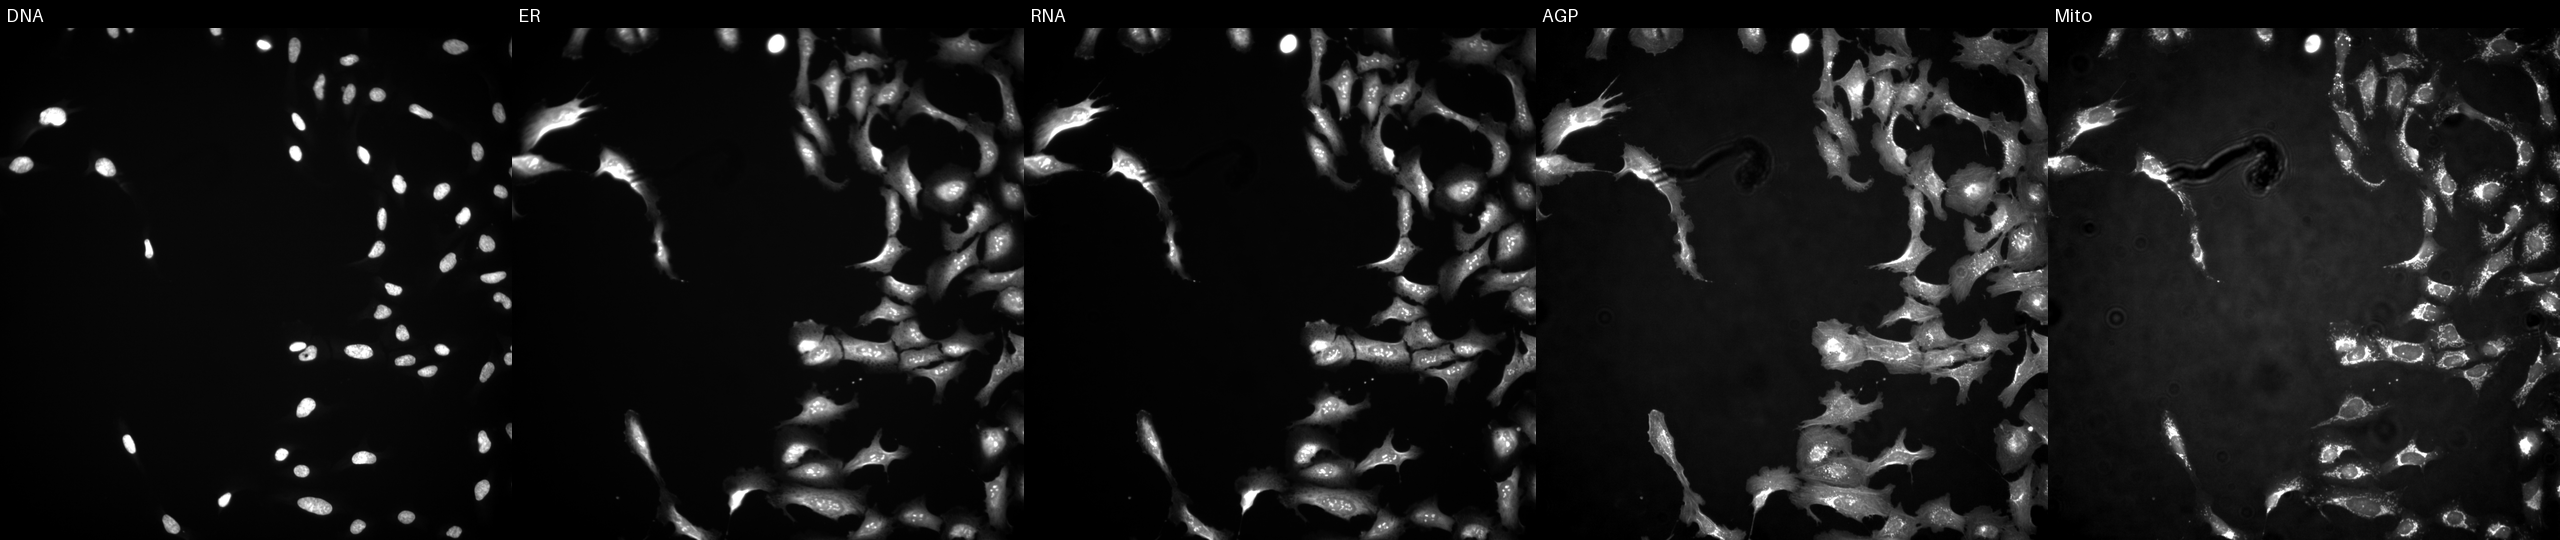
JUMP Cell Painting — ORF plate. U2OS cells overexpressing OLIG3 via ORF transduction (JUMP id JCP2022_904809). From left to right: Hoechst 33342, concanavalin A, SYTO 14, phalloidin and WGA, MitoTracker.